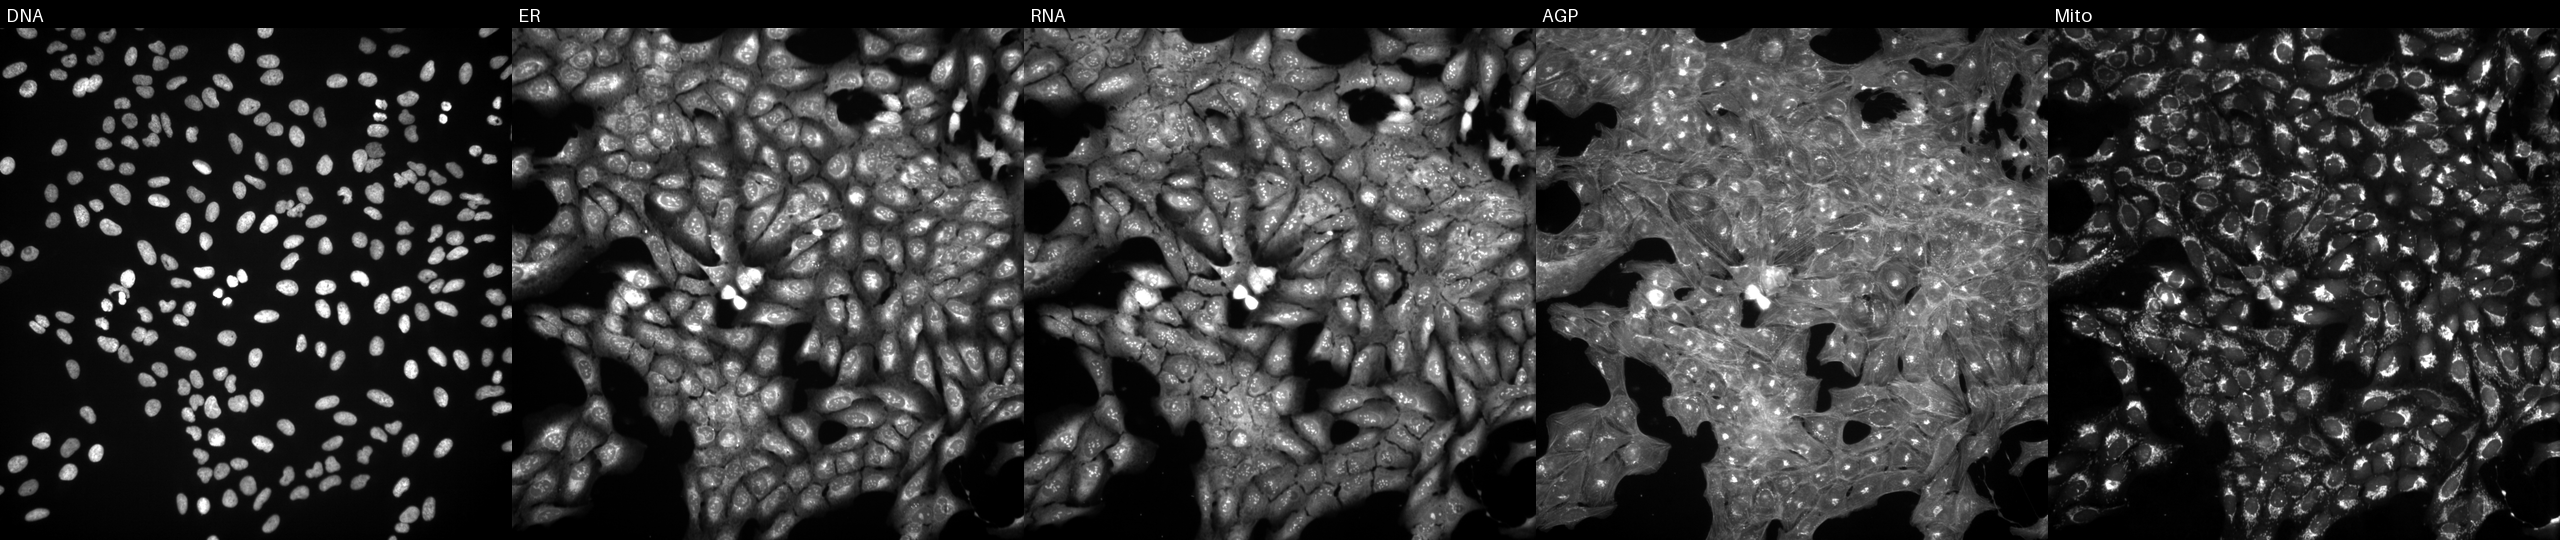
The five panels, left to right, show Hoechst 33342, concanavalin A, SYTO 14, phalloidin and WGA, MitoTracker. U2OS osteosarcoma cells exposed to a small-molecule compound (InChIKey WCIWUPMZEMJZNA-UHFFFAOYSA-N) [SMILES: O=C(O)CCC(=O)N1CCc2cc(S(=O)(=O)N3CCCCC3)ccc21] (JUMP id JCP2022_097859). Cell Painting assay, JUMP-CP dataset.